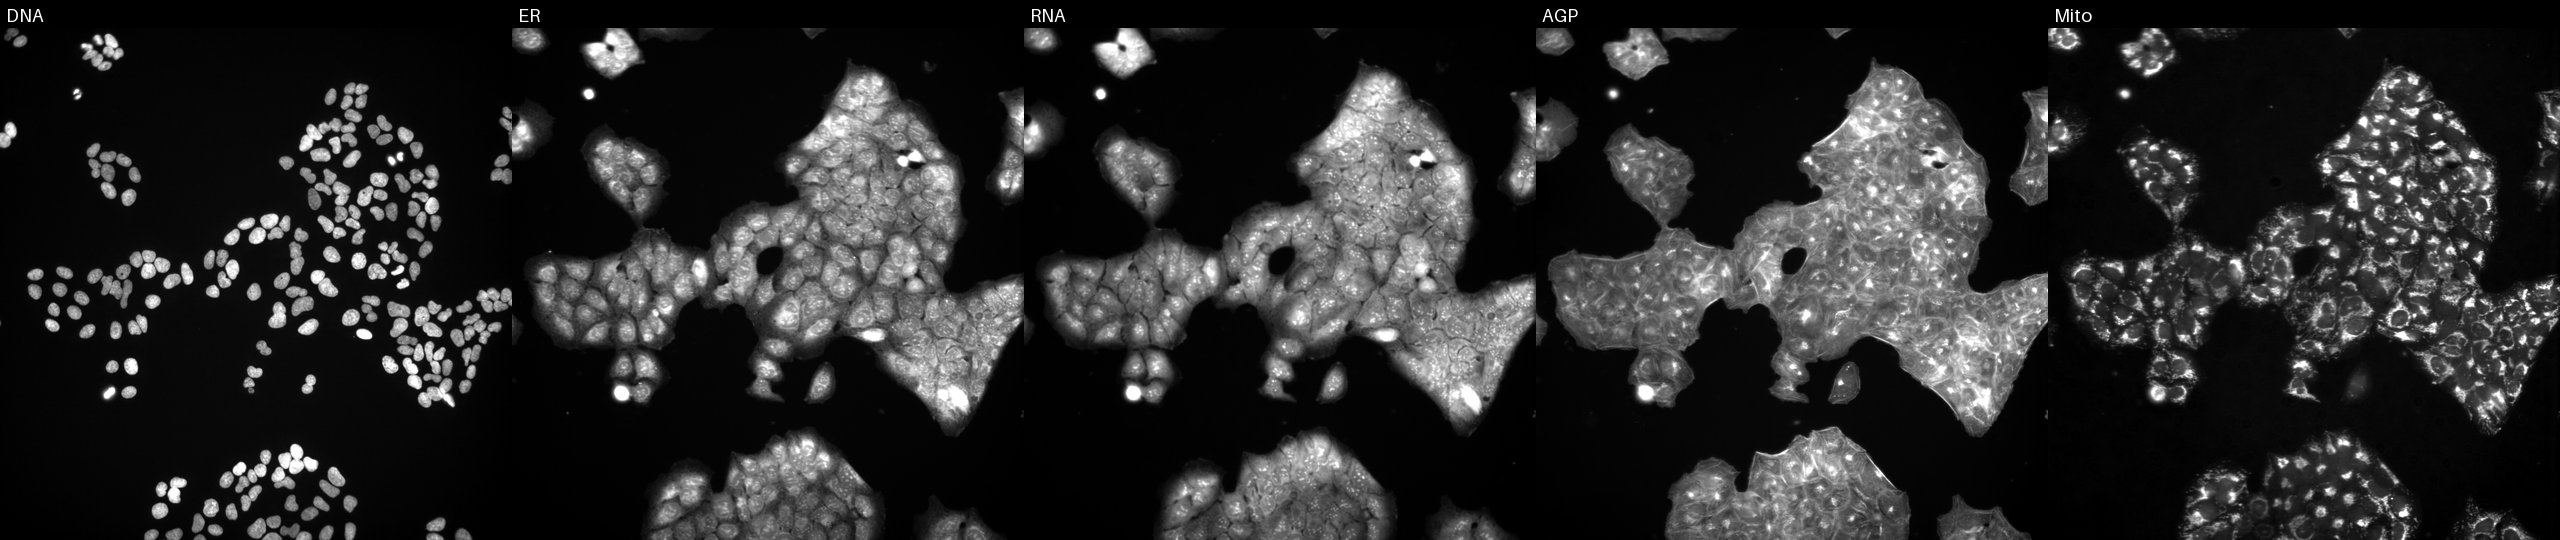
JUMP Cell Painting — TARGET2 plate. U2OS cells exposed to a small-molecule compound (JUMP id JCP2022_067432). The five panels, left to right, show DNA, ER, RNA, AGP, and Mito. Source 3, plate JCPQC051, well C03.